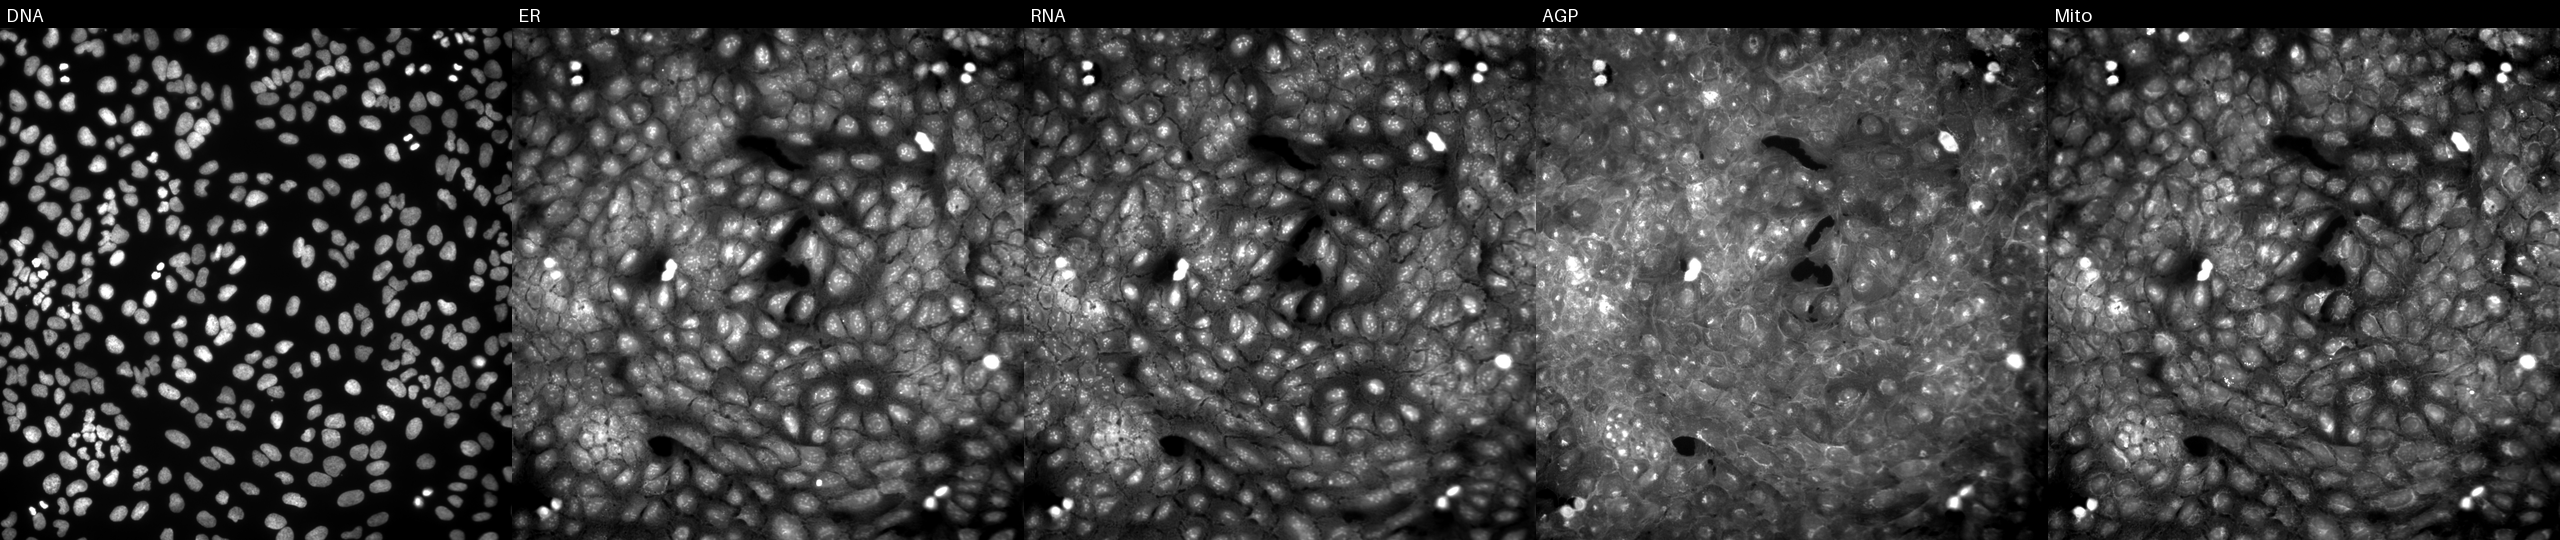
Five-channel Cell Painting image of U2OS cells exposed to a small-molecule compound (JUMP id JCP2022_036747). Channels (left→right): Hoechst 33342, concanavalin A, SYTO 14, phalloidin and WGA, MitoTracker.